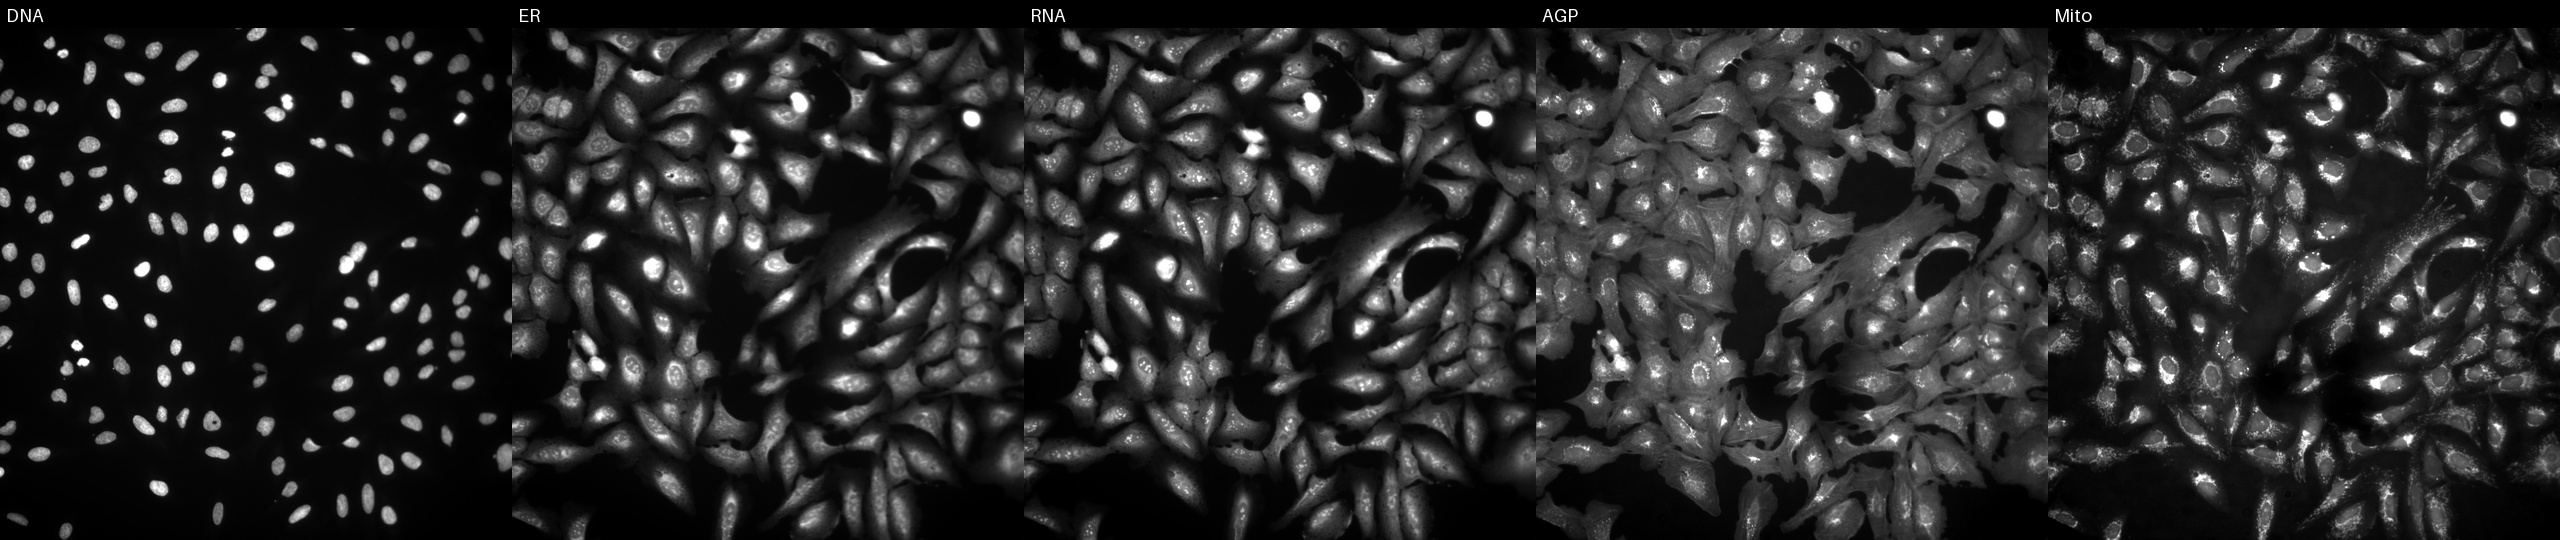
U2OS cells, Cell Painting assay, transduced with an ORF construct for ZBTB9 (JUMP id JCP2022_909201). Channels (left→right): DNA (nuclei); ER (endoplasmic reticulum); RNA (nucleoli and cytoplasmic RNA); AGP (actin cytoskeleton, Golgi, and plasma membrane); Mito (mitochondria). Each panel is percentile-stretched 16-bit fluorescence.